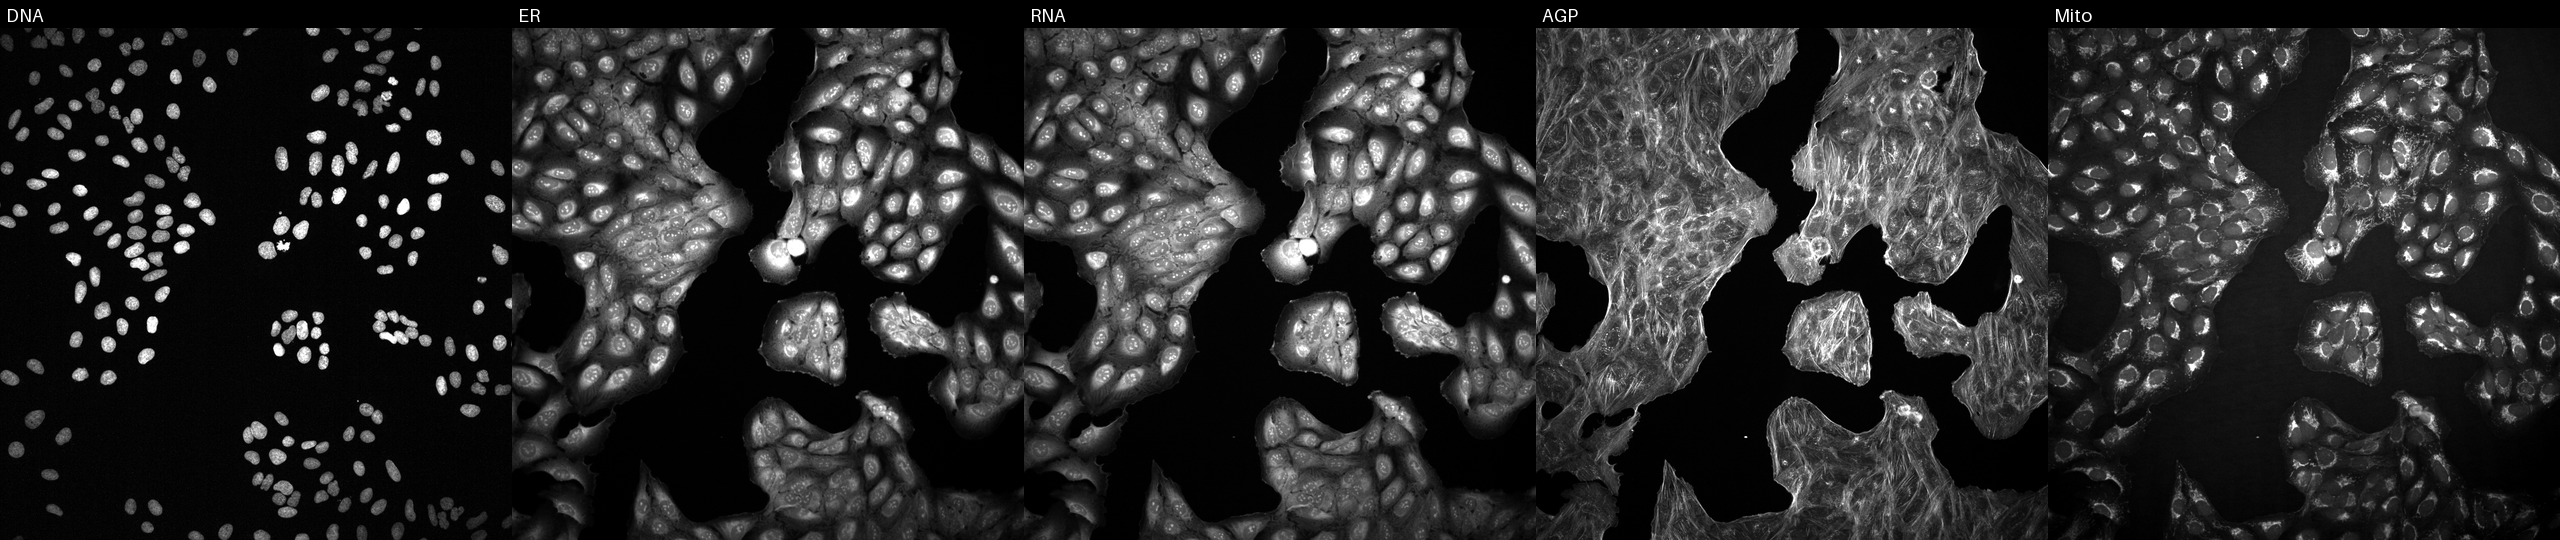
This image strip shows the five Cell Painting channels for a single field of U2OS cells with an unidentified perturbation (not annotated in JUMP metadata). Channels (left→right): DNA (nuclei); ER (endoplasmic reticulum); RNA (nucleoli and cytoplasmic RNA); AGP (actin cytoskeleton, Golgi, and plasma membrane); Mito (mitochondria).